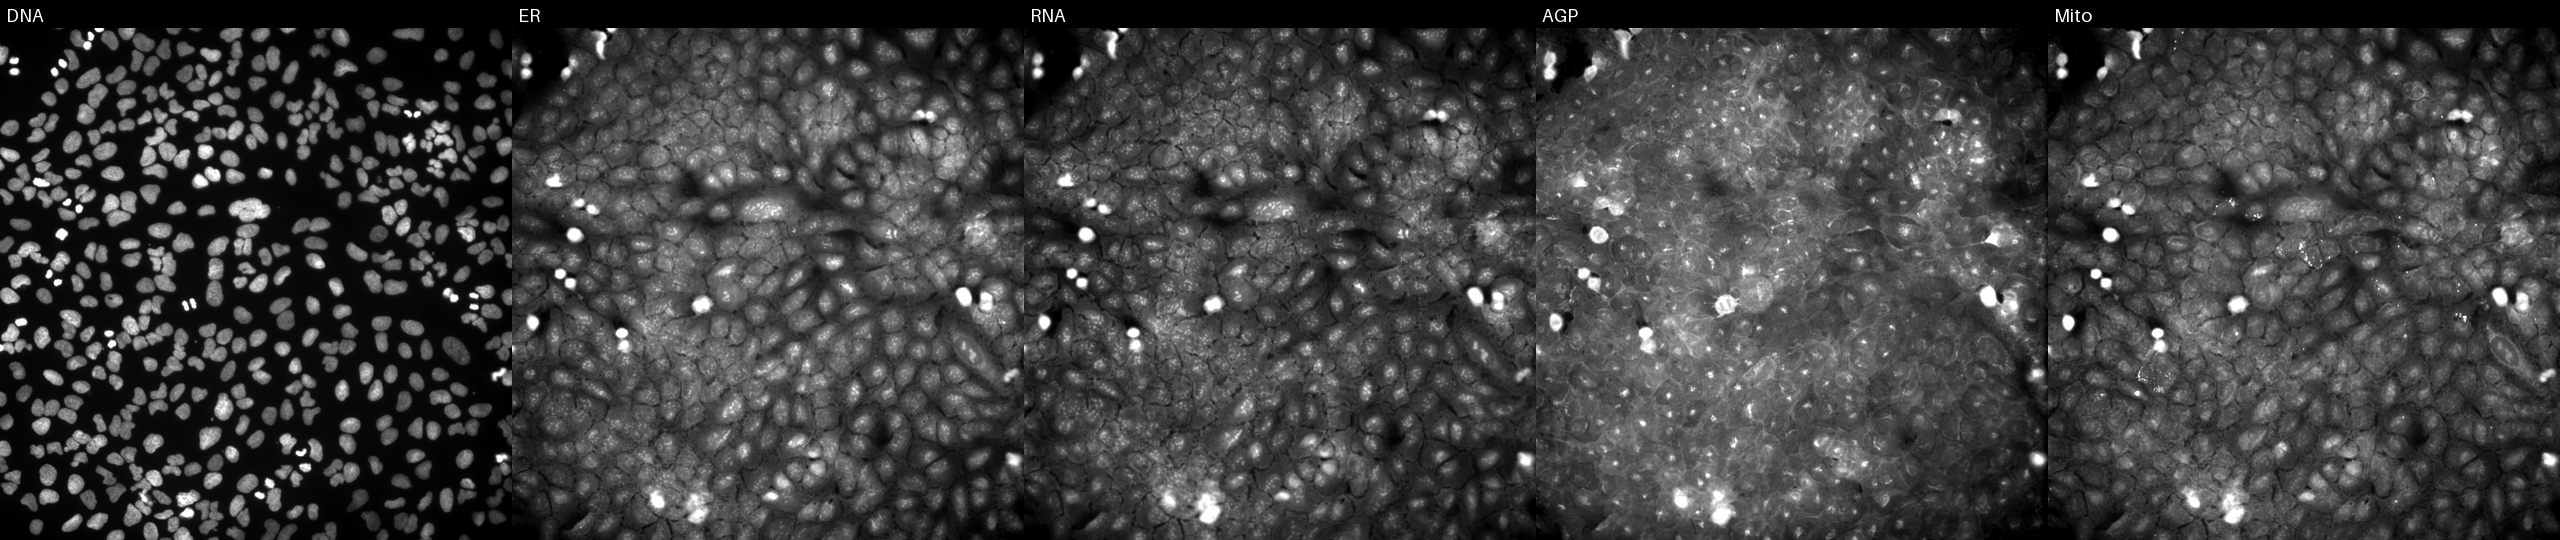
This image strip shows the five Cell Painting channels for a single field of U2OS cells treated with a small-molecule compound (JUMP id JCP2022_026582). Channels (left→right): DNA, ER, RNA, AGP, and Mito. Source 9, plate GR00003381, well T27.